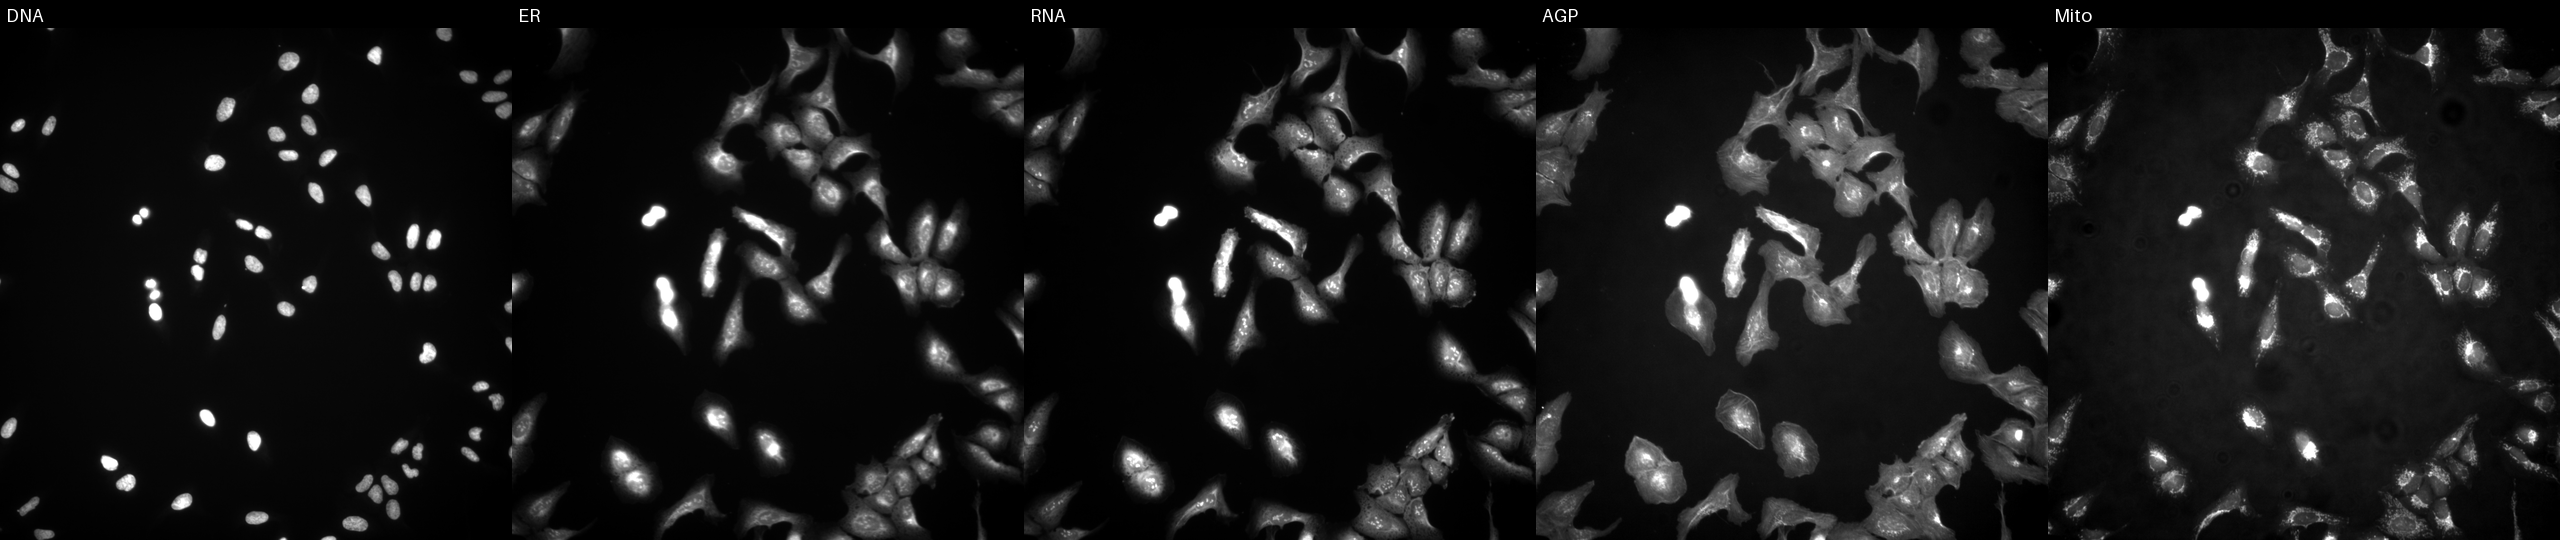
U2OS cells, Cell Painting assay, overexpressing SECISBP2 via ORF transduction (JUMP id JCP2022_911688). The five panels, left to right, show Hoechst 33342, concanavalin A, SYTO 14, phalloidin and WGA, MitoTracker. Each panel is percentile-stretched 16-bit fluorescence.